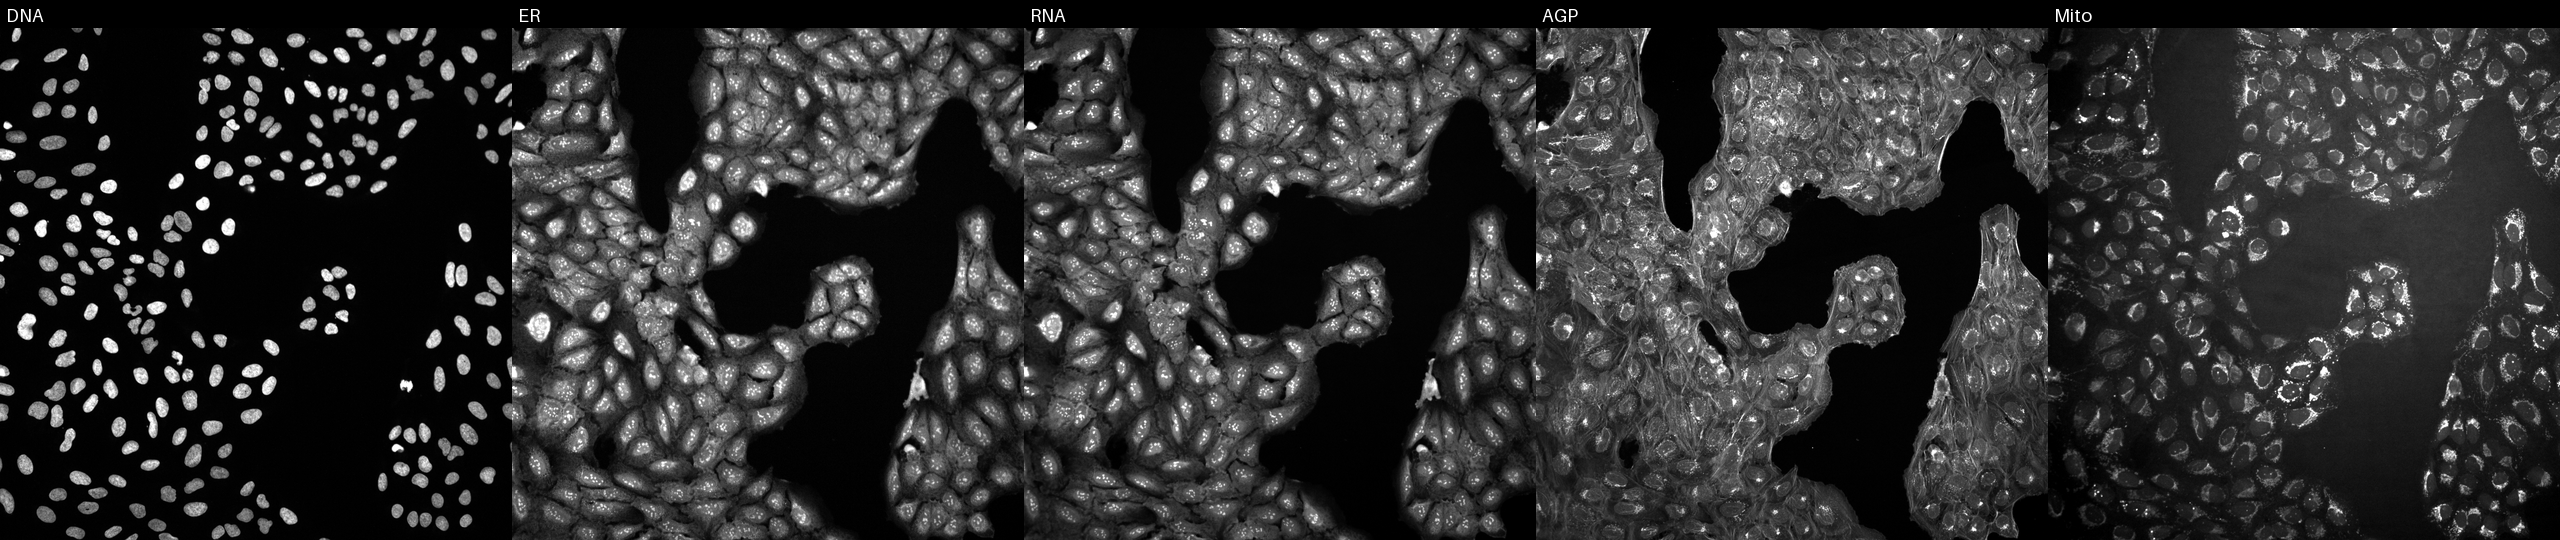
U2OS cells, Cell Painting assay, untreated (empty-well control). The five panels, left to right, show Hoechst 33342, concanavalin A, SYTO 14, phalloidin and WGA, MitoTracker. Each panel is percentile-stretched 16-bit fluorescence. Source 10, plate Dest210531-152149, well D12.